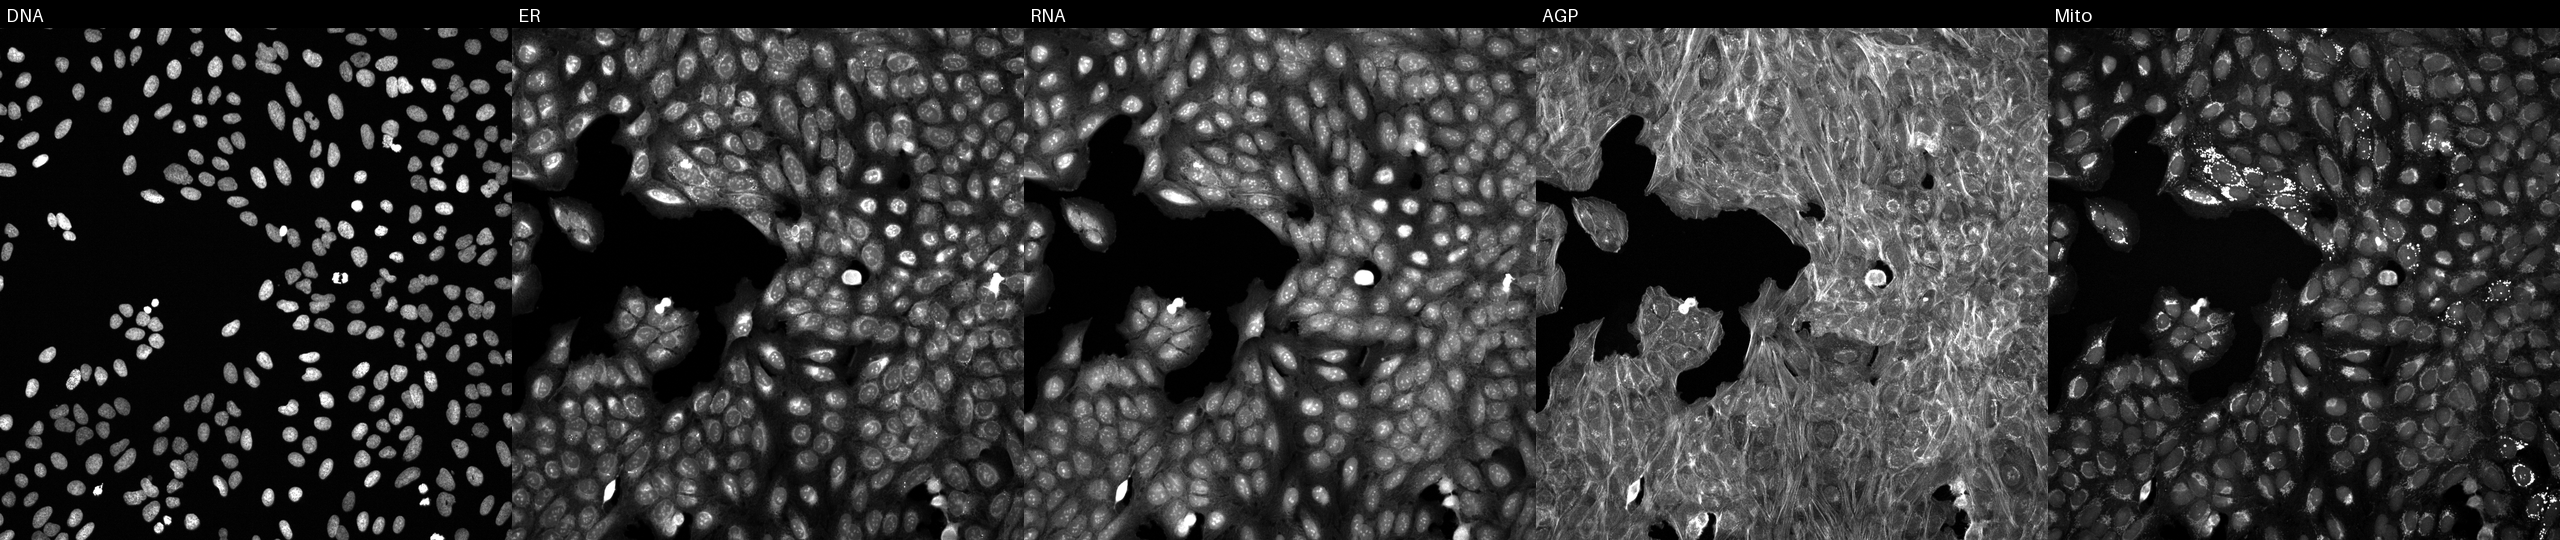
High-content fluorescence microscopy (Cell Painting). Cell line: U2OS. Perturbation: perturbed with a small-molecule compound (InChIKey HKQYGTCOTHHOMP-UHFFFAOYSA-N). Channels (left→right): DNA (nuclei); ER (endoplasmic reticulum); RNA (nucleoli and cytoplasmic RNA); AGP (actin cytoskeleton, Golgi, and plasma membrane); Mito (mitochondria).